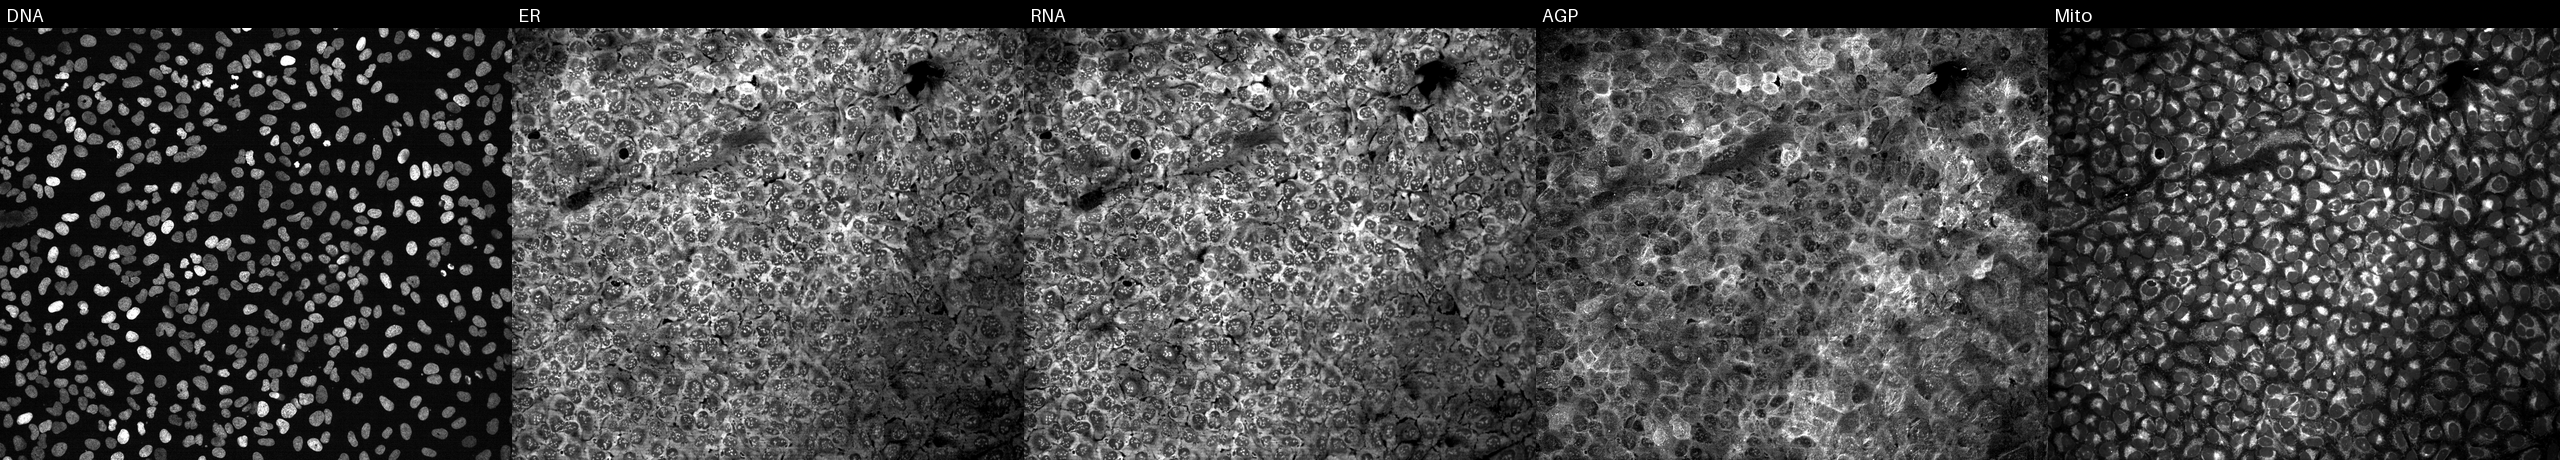
This image strip shows the five Cell Painting channels for a single field of U2OS cells CRISPR-edited to disrupt LIPG (JUMP id JCP2022_803849). Channels (left→right): Hoechst 33342, concanavalin A, SYTO 14, phalloidin and WGA, MitoTracker. Source 13, plate CP-CC9-R2-01, well M22.